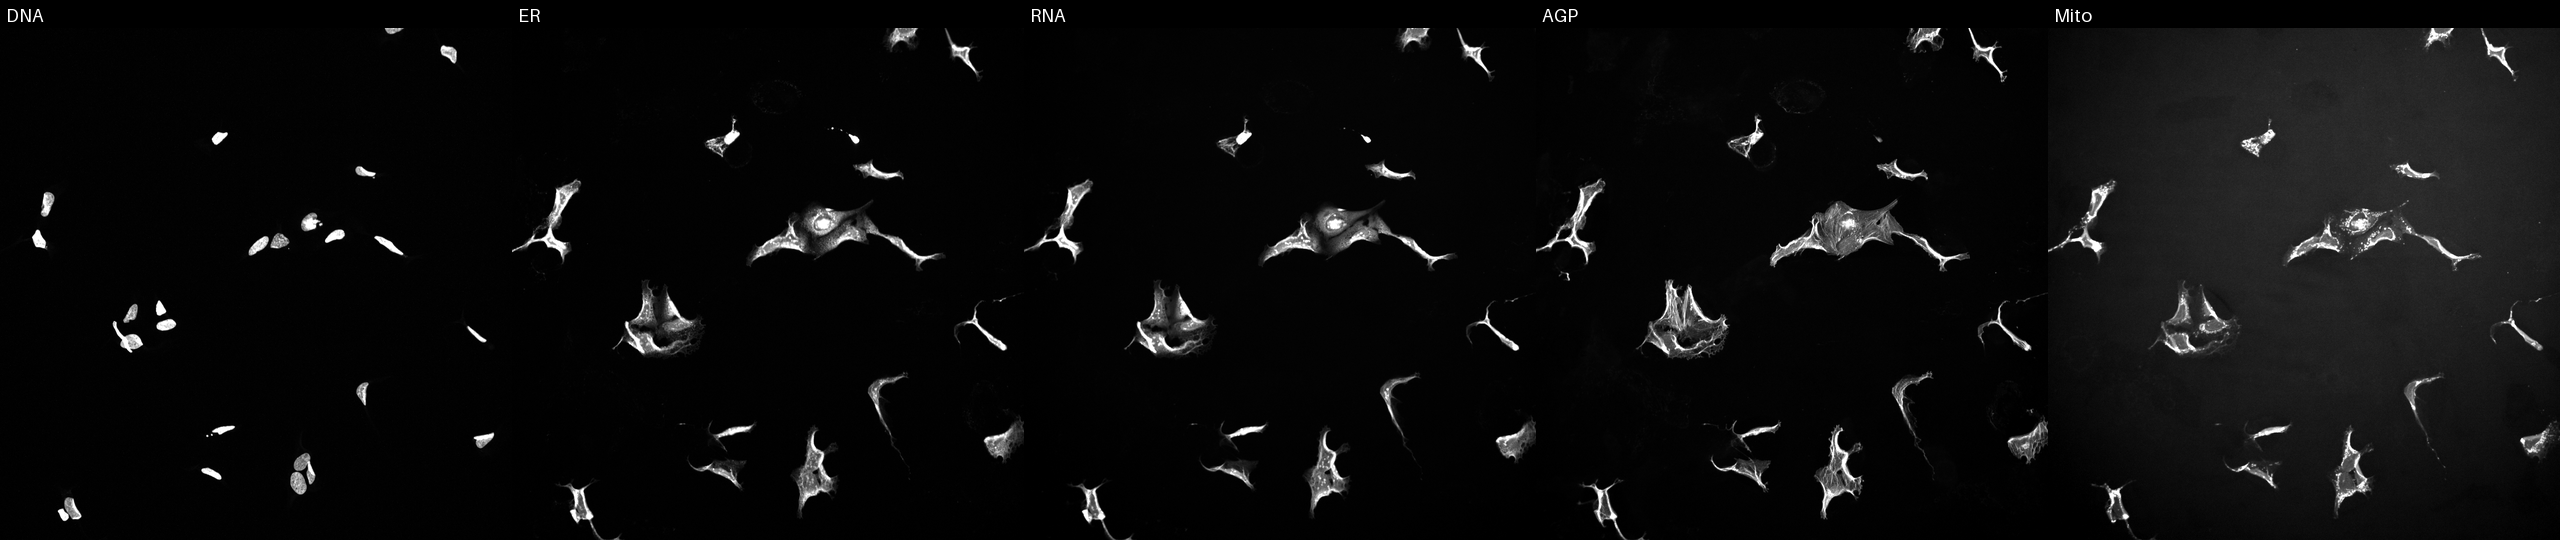
High-content fluorescence microscopy (Cell Painting). Cell line: U2OS. Perturbation: perturbed with a small-molecule compound. Panels show, left to right, Hoechst 33342, concanavalin A, SYTO 14, phalloidin and WGA, MitoTracker.